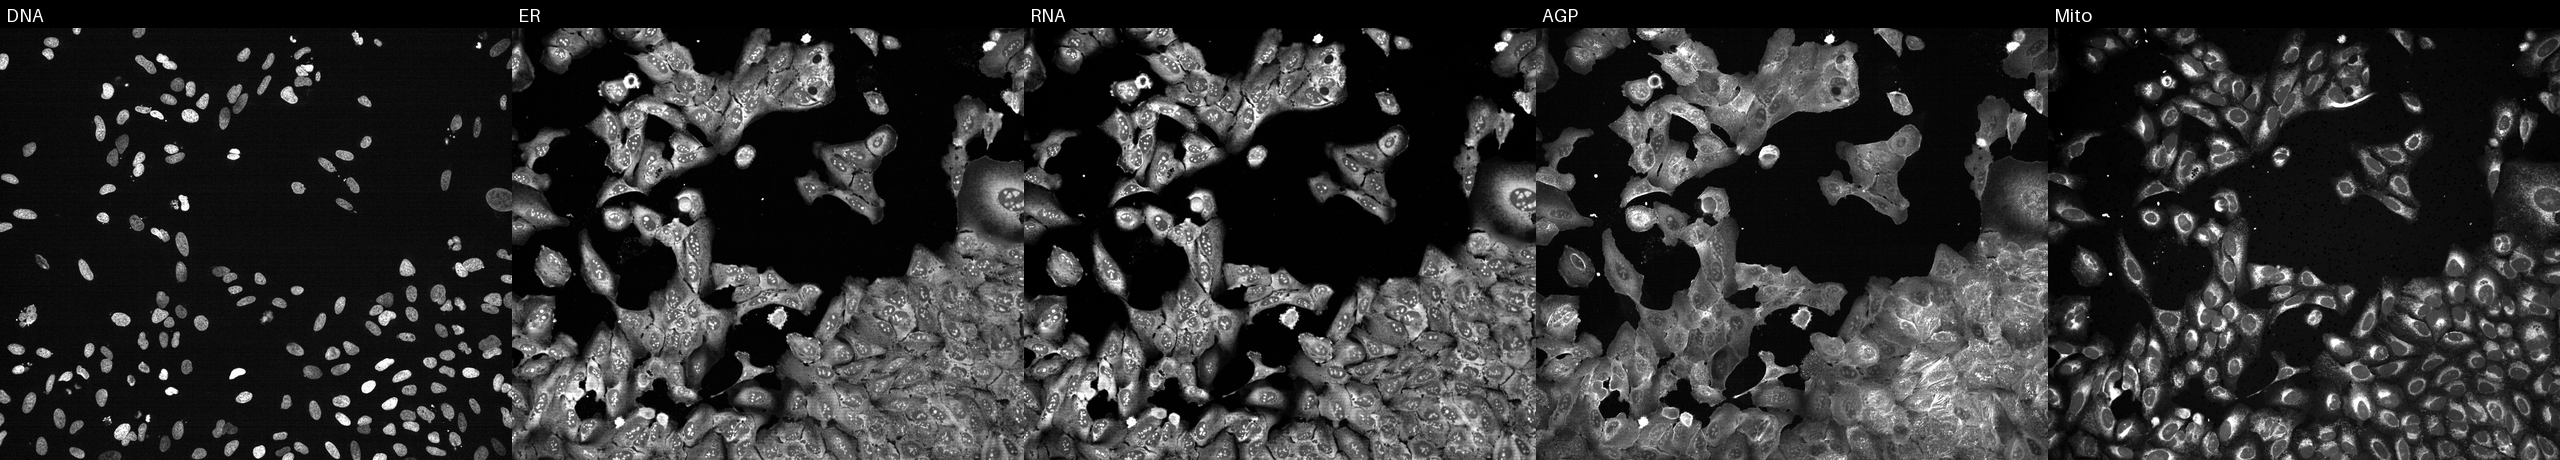
The five panels, left to right, show DNA, ER, RNA, AGP, and Mito. U2OS osteosarcoma cells with MEPCE knocked out by CRISPR (JUMP id JCP2022_804130). Cell Painting assay, JUMP-CP dataset. Source 13, plate CP-CC9-R2-01, well C19.